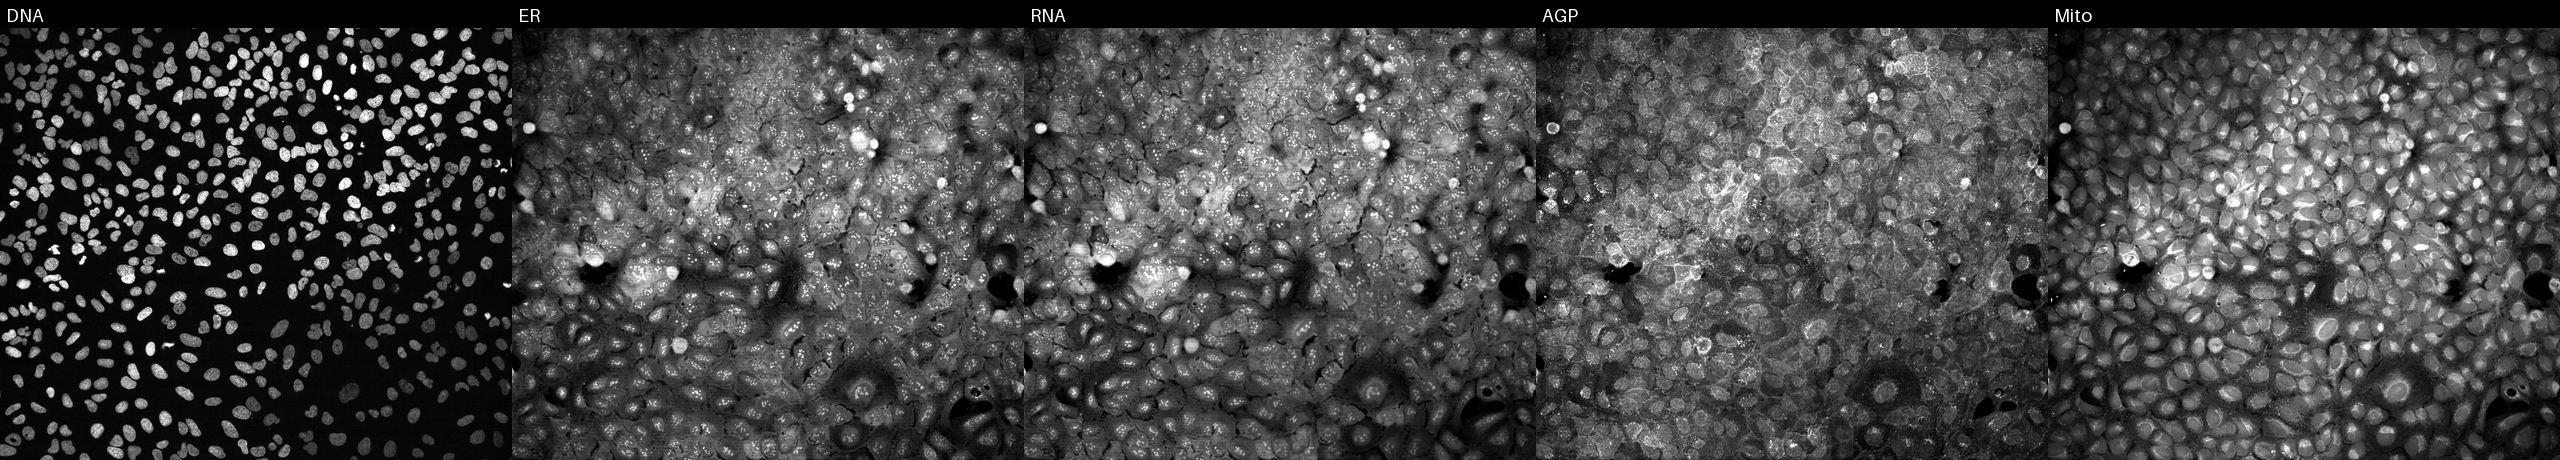
Five-channel Cell Painting image of U2OS cells following CRISPR knockout of HS6ST3 (JUMP id JCP2022_803235). From left to right: Hoechst 33342, concanavalin A, SYTO 14, phalloidin and WGA, MitoTracker. Source 13, plate CP-CC9-R1-01, well L20.